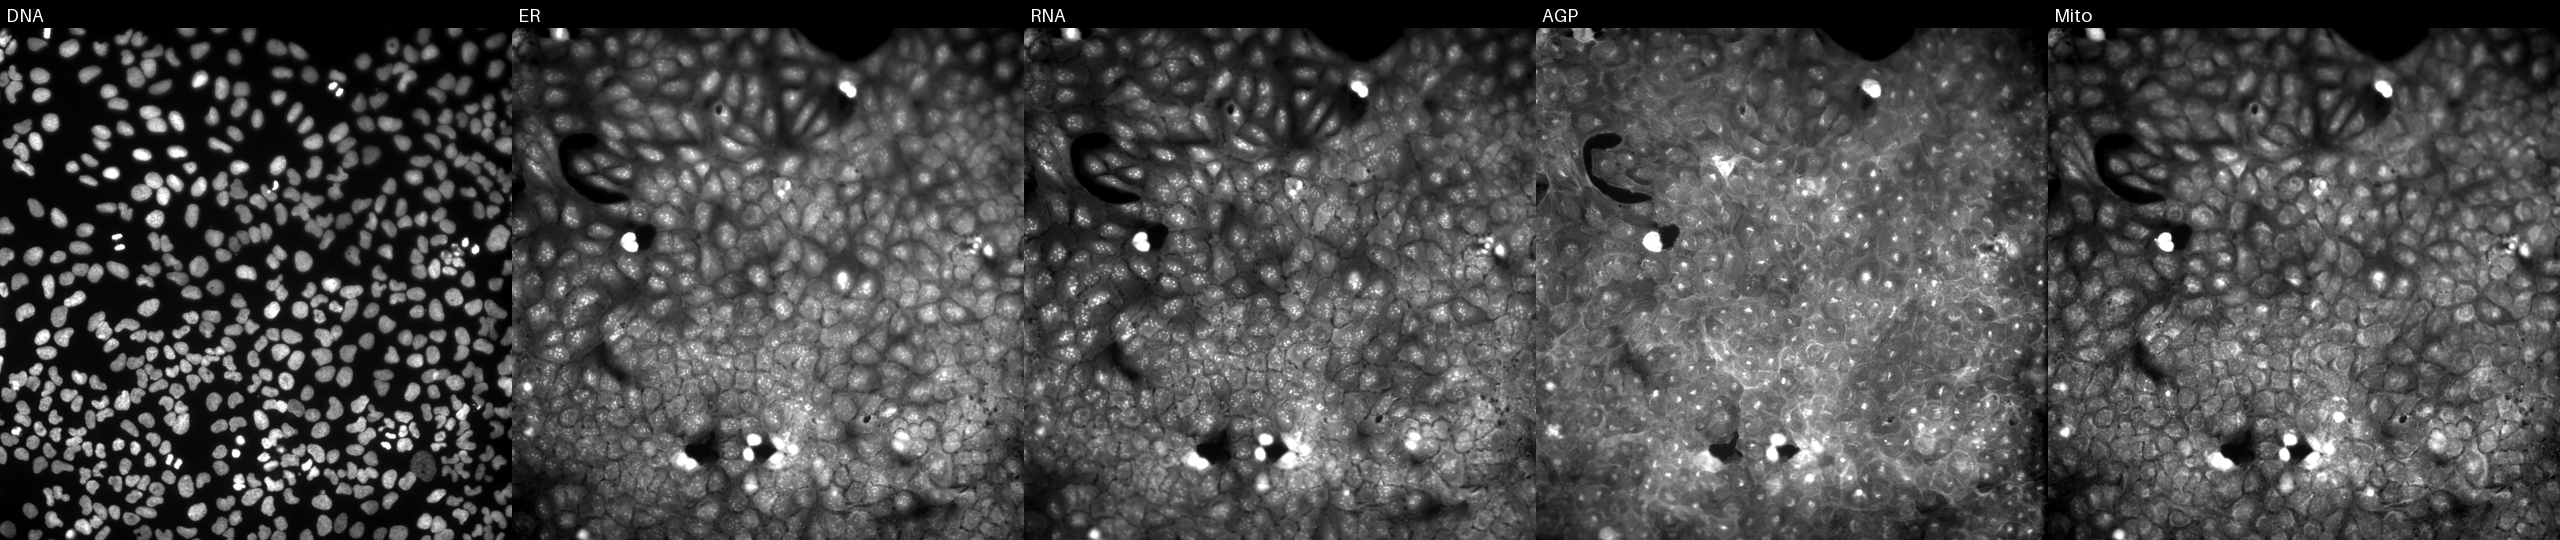
U2OS cells, Cell Painting assay, treated with a small-molecule compound (InChIKey BDHVYIYKWYEFKQ-UHFFFAOYSA-N). Channels (left→right): Hoechst 33342, concanavalin A, SYTO 14, phalloidin and WGA, MitoTracker. Each panel is percentile-stretched 16-bit fluorescence.